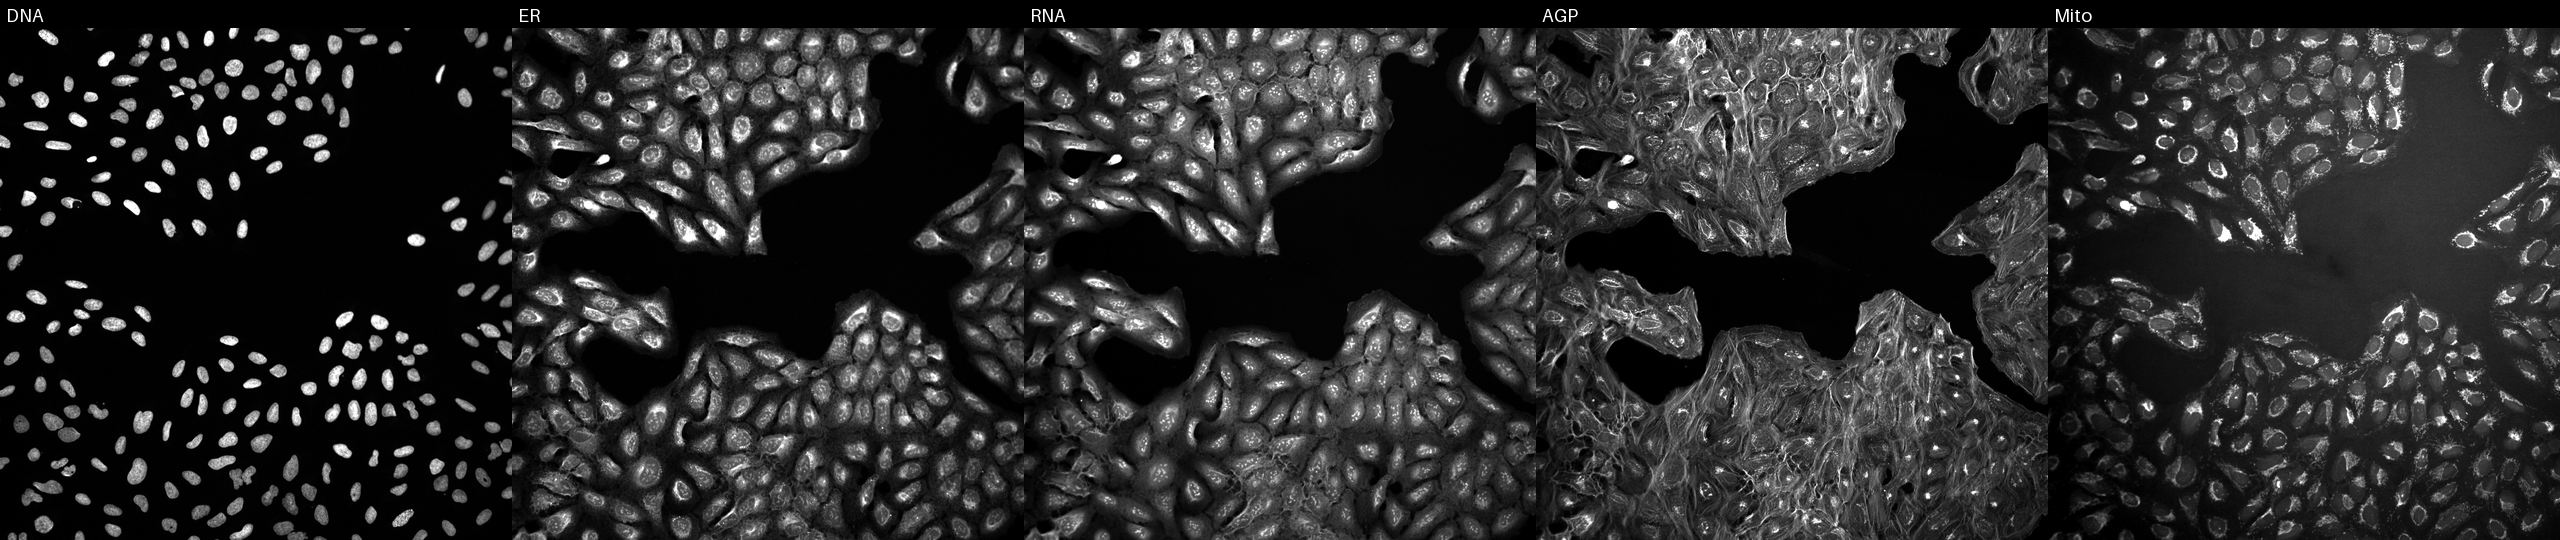
JUMP Cell Painting — COMPOUND plate. U2OS cells exposed to a small-molecule compound (InChIKey SHBFHRSGDLITOZ-UHFFFAOYSA-N). From left to right: Hoechst 33342, concanavalin A, SYTO 14, phalloidin and WGA, MitoTracker.